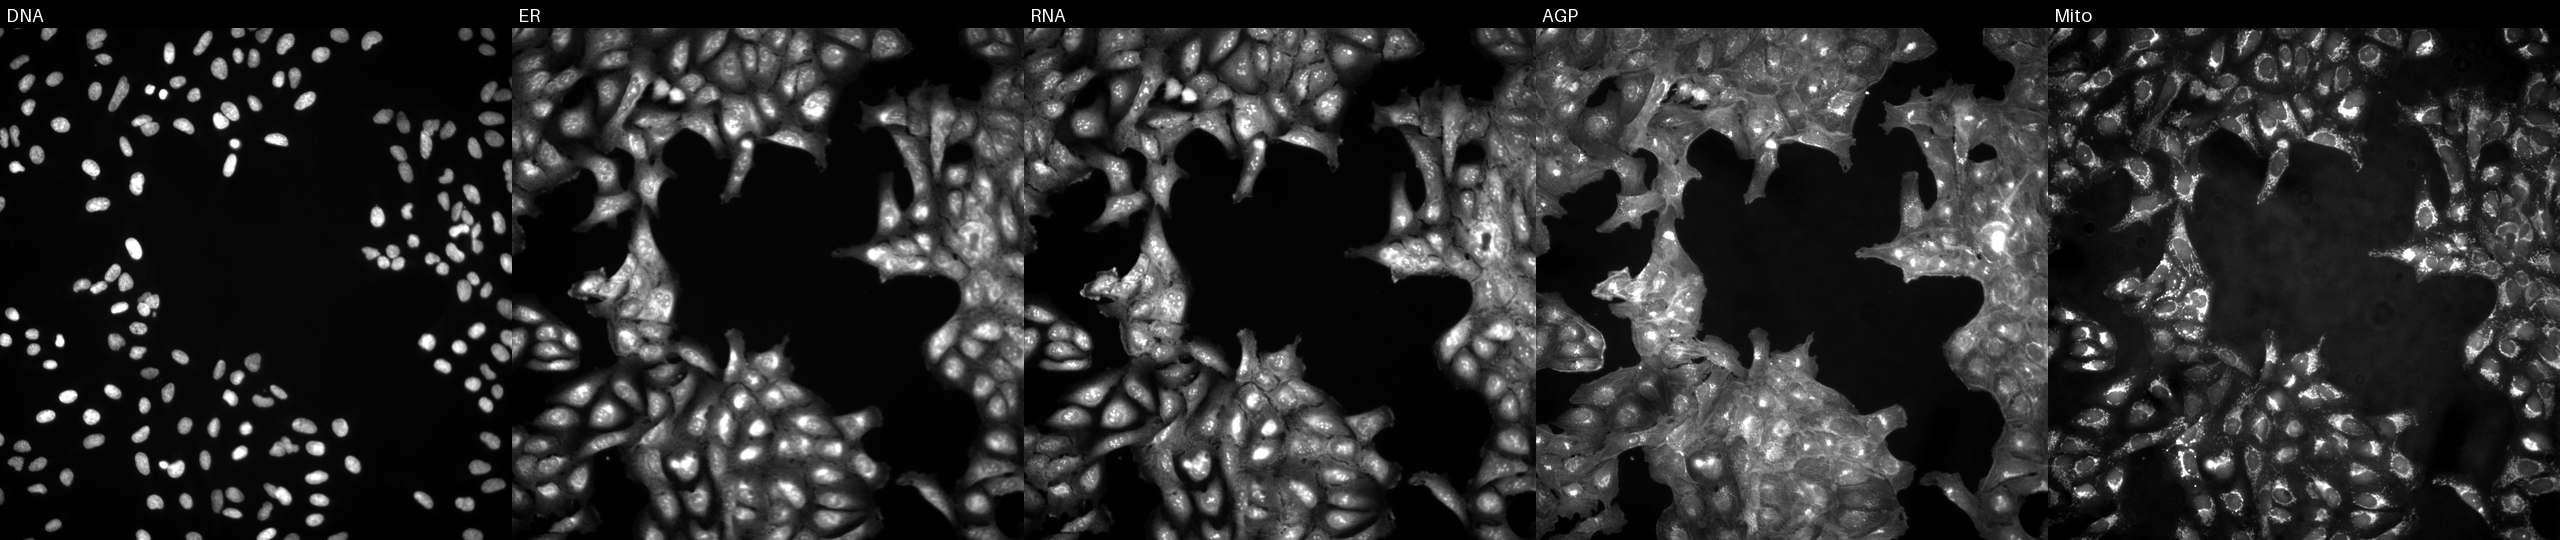
JUMP Cell Painting — ORF plate. U2OS cells untreated (empty-well control) (JUMP id JCP2022_999999). Channels (left→right): DNA, ER, RNA, AGP, and Mito.